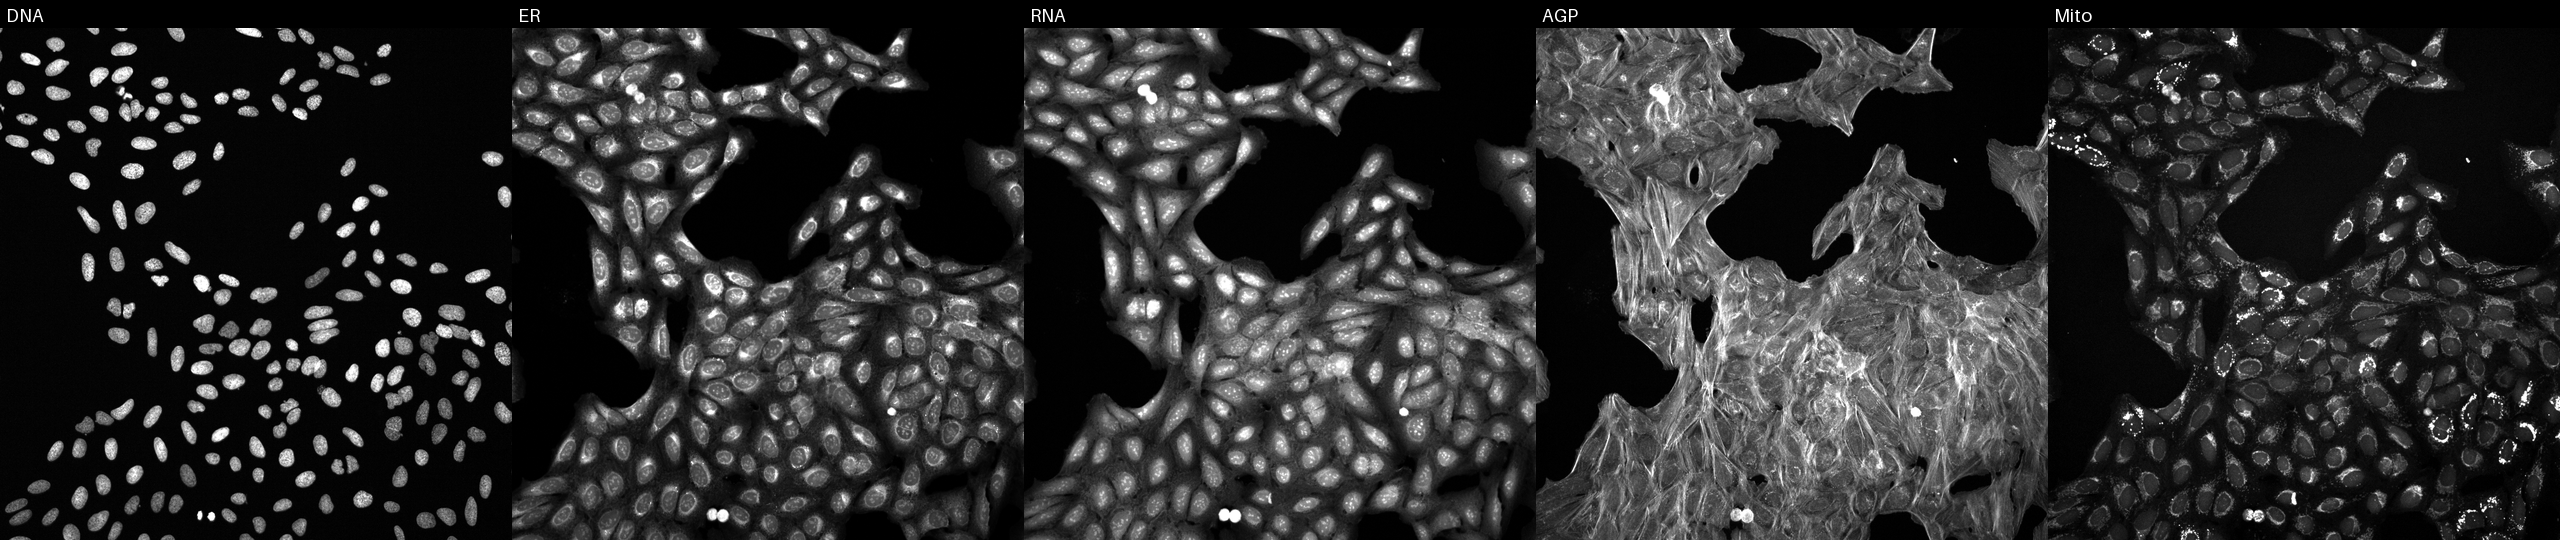
JUMP Cell Painting — TARGET2 plate. U2OS cells exposed to DMSO alone as a negative control. From left to right: DNA, ER, RNA, AGP, and Mito. Source 6, plate 110000293081, well C09.